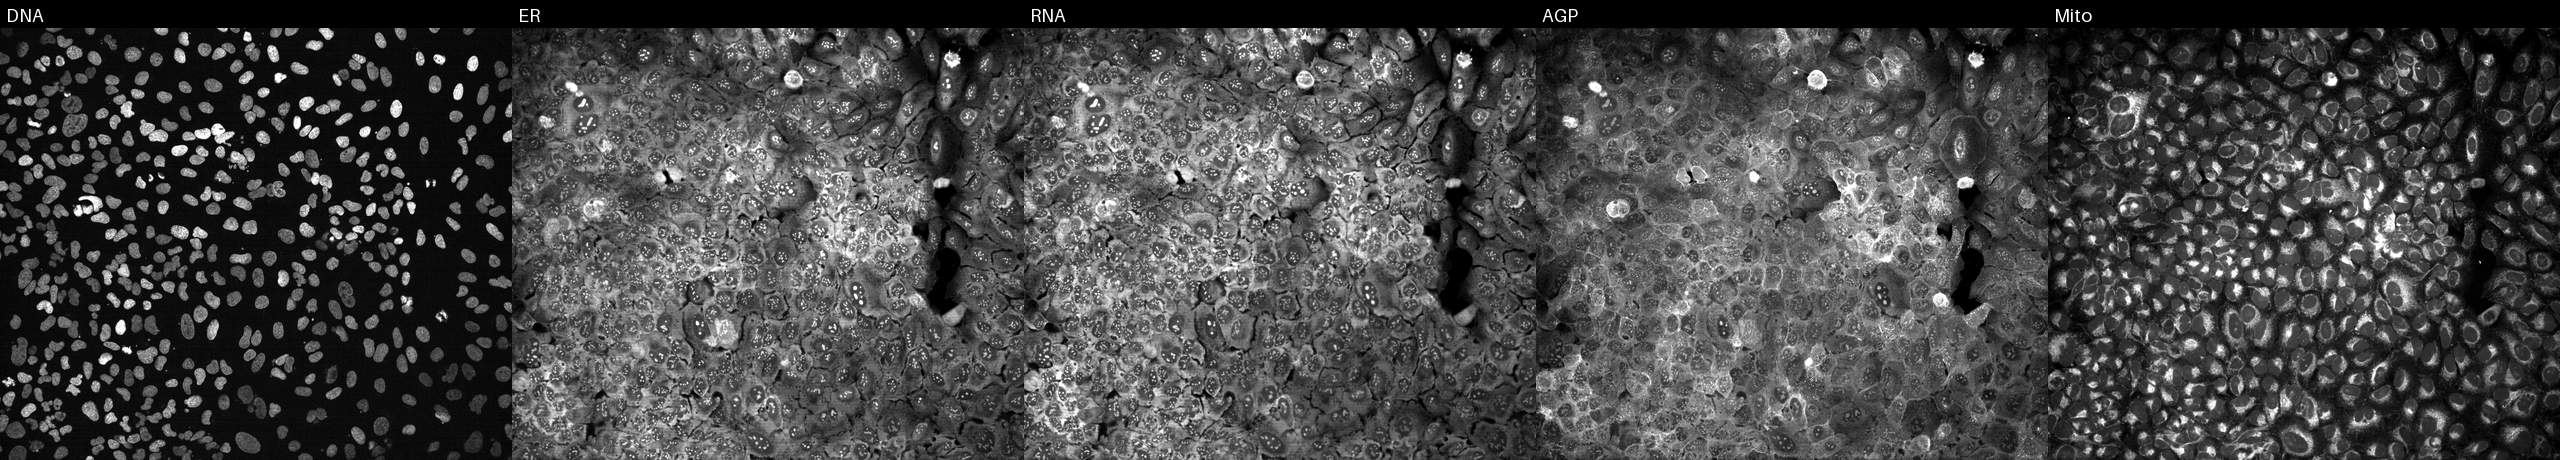
High-content fluorescence microscopy (Cell Painting). Cell line: U2OS. Perturbation: CRISPR-edited to disrupt KMT2E (JUMP id JCP2022_803741). Channels (left→right): DNA (nuclei); ER (endoplasmic reticulum); RNA (nucleoli and cytoplasmic RNA); AGP (actin cytoskeleton, Golgi, and plasma membrane); Mito (mitochondria). Source 13, plate CP-CC9-R4-04, well M19.